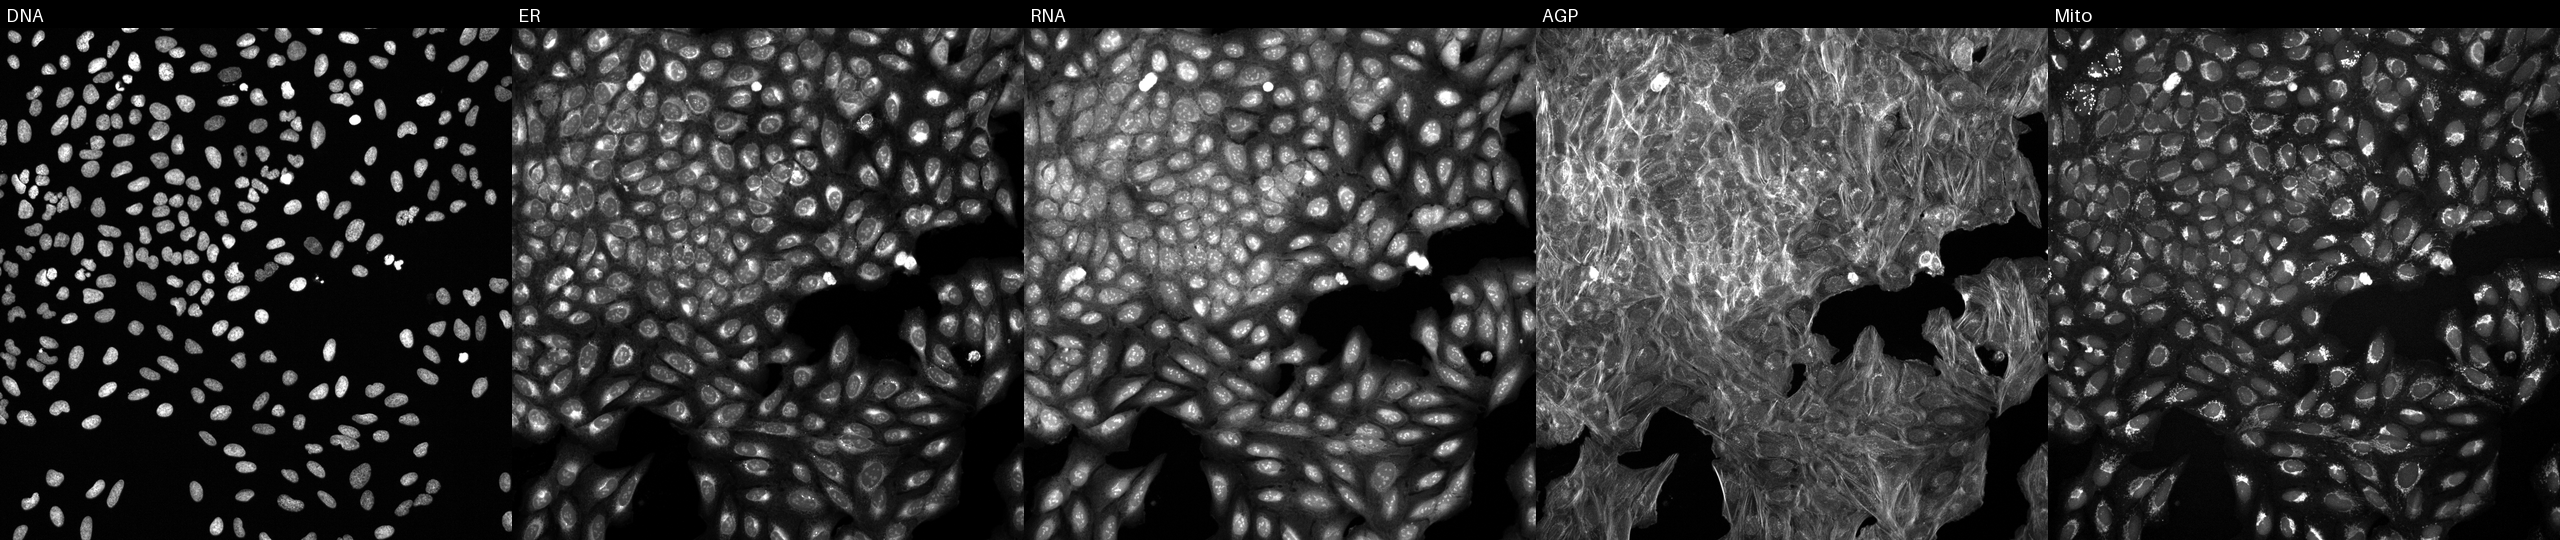
U2OS cells, Cell Painting assay, perturbed with a small-molecule compound (InChIKey WNEXDWMMOUGCBD-UHFFFAOYSA-N) (JUMP id JCP2022_099882). Panels show, left to right, DNA, ER, RNA, AGP, and Mito. Each panel is percentile-stretched 16-bit fluorescence.